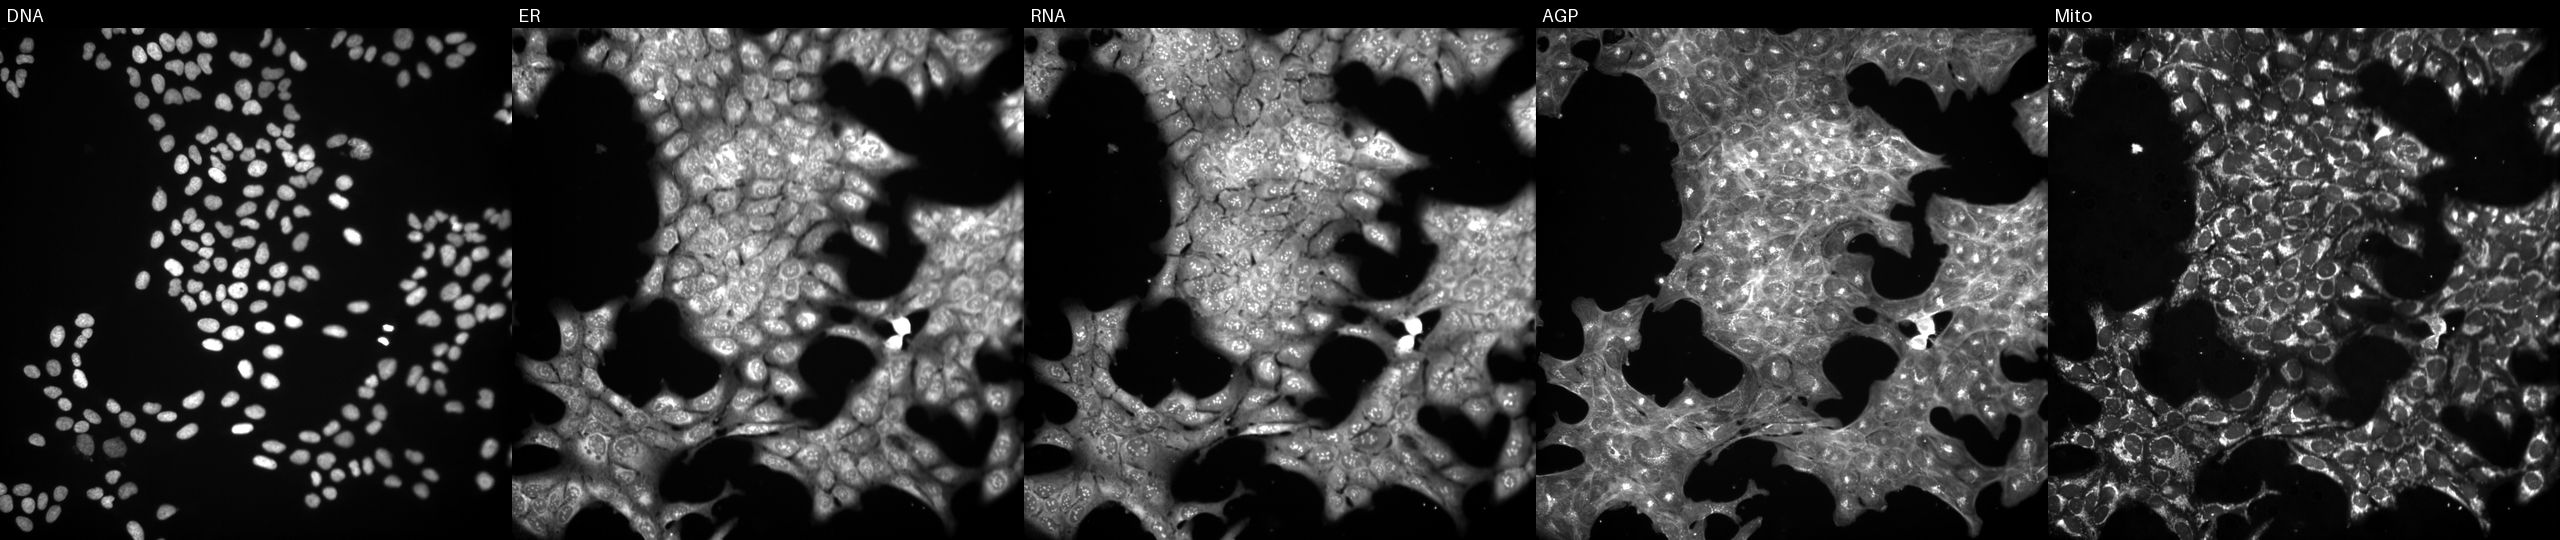
U2OS cells, Cell Painting assay, exposed to the positive-control compound LY2109761 (JUMP id JCP2022_035095). From left to right: DNA, ER, RNA, AGP, and Mito. Each panel is percentile-stretched 16-bit fluorescence.